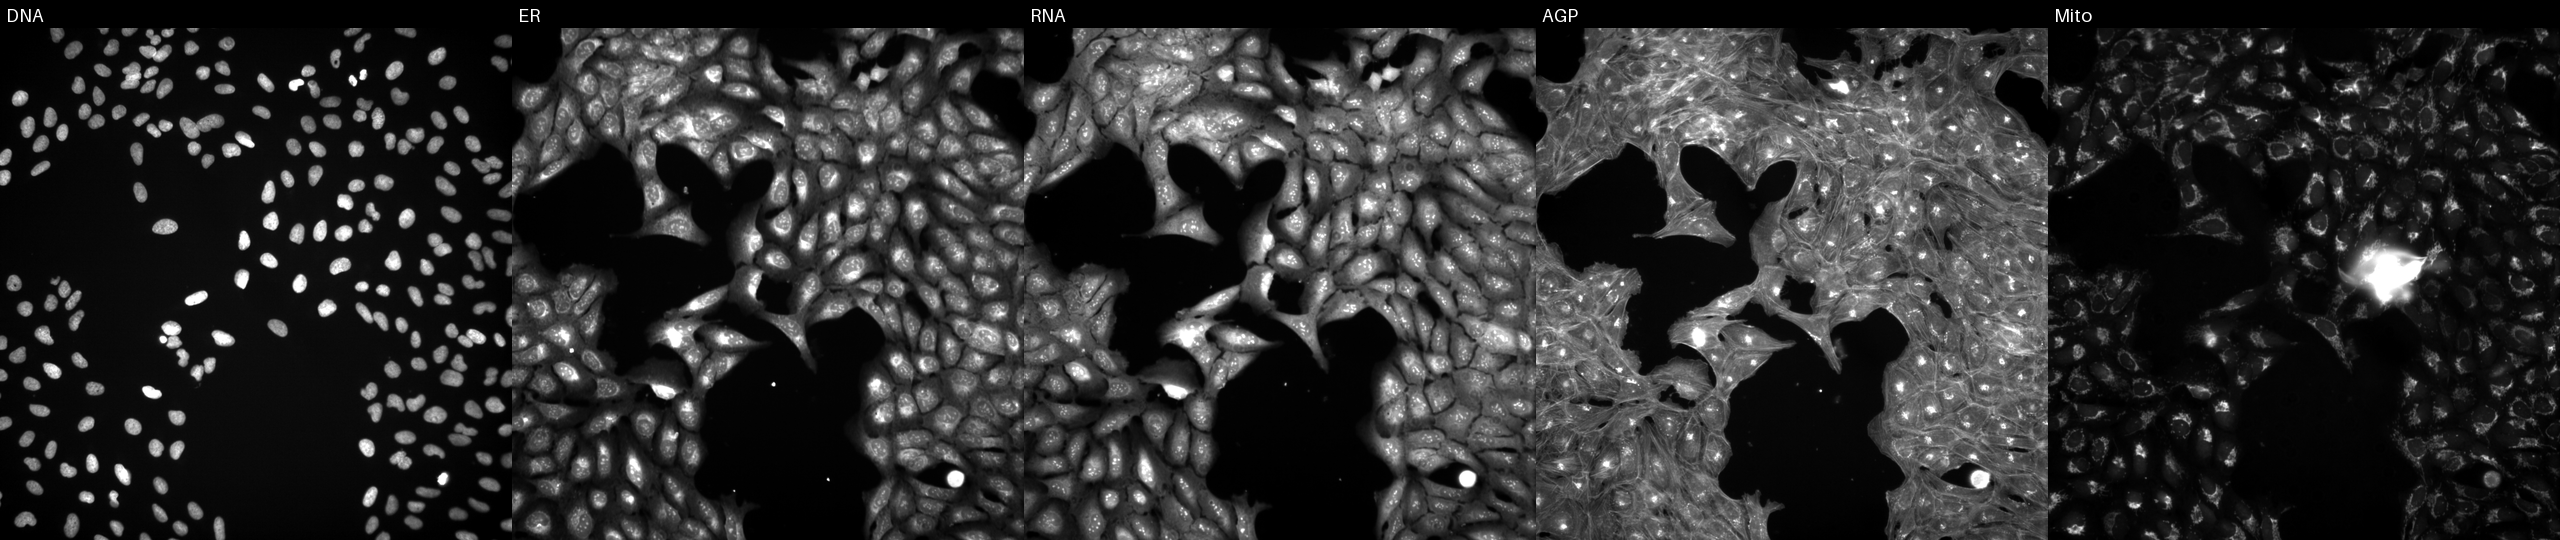
JUMP Cell Painting — TARGET2 plate. U2OS cells treated with a small-molecule compound. Panels show, left to right, Hoechst 33342, concanavalin A, SYTO 14, phalloidin and WGA, MitoTracker. Source 3, plate JCPQC053, well I08.